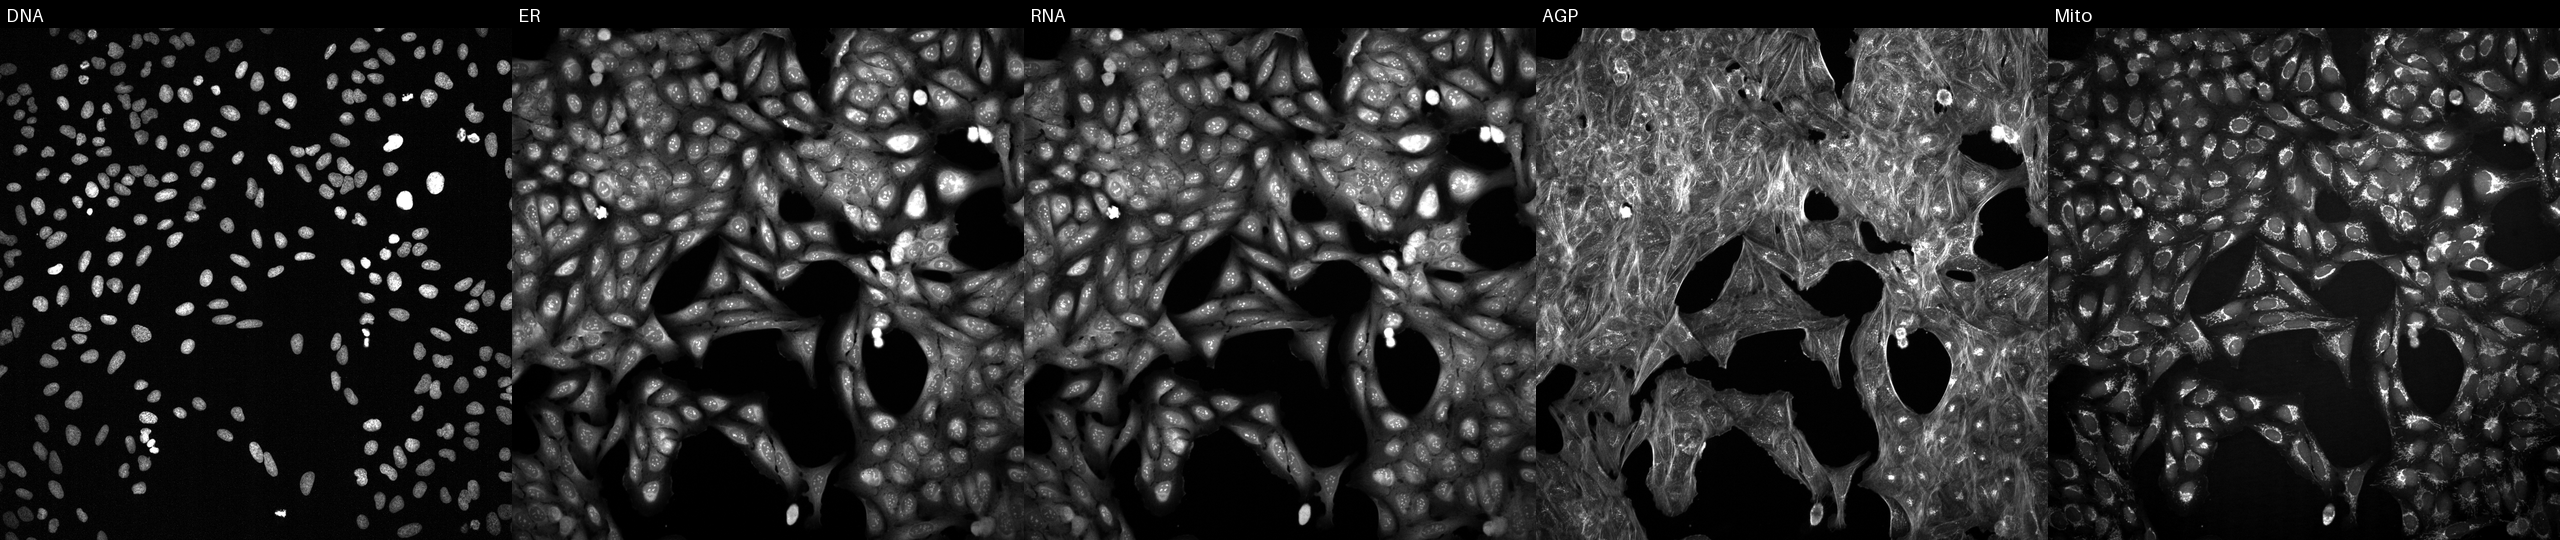
This image strip shows the five Cell Painting channels for a single field of U2OS cells exposed to DMSO alone as a negative control (JUMP id JCP2022_033924). Channels (left→right): Hoechst 33342, concanavalin A, SYTO 14, phalloidin and WGA, MitoTracker.